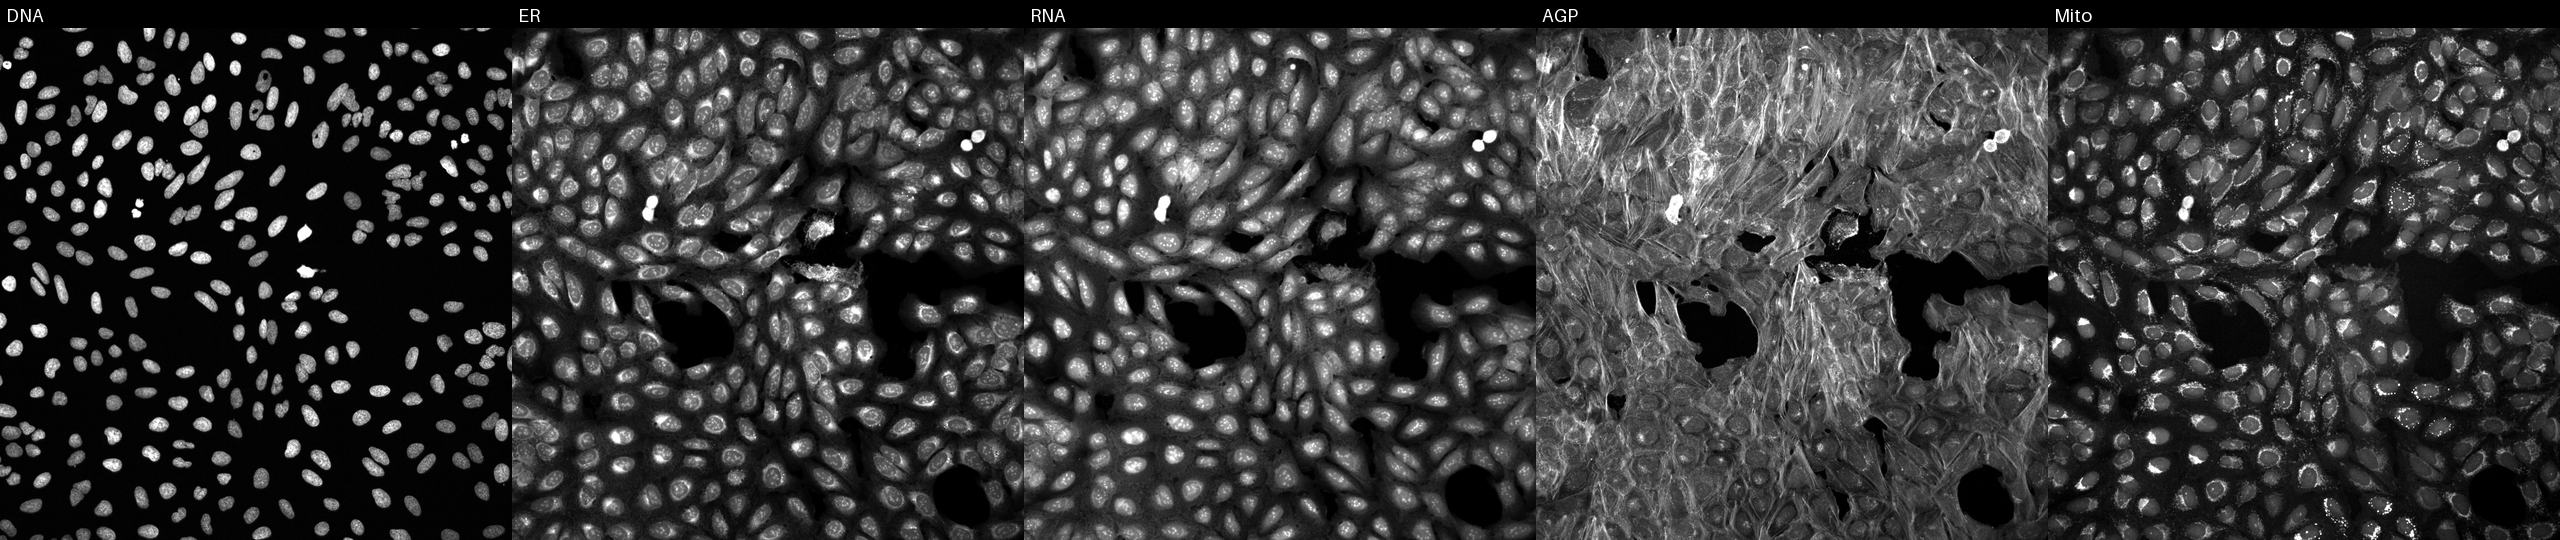
JUMP Cell Painting — COMPOUND plate. U2OS cells treated with DMSO vehicle only (negative control) (JUMP id JCP2022_033924). From left to right: DNA (nuclei); ER (endoplasmic reticulum); RNA (nucleoli and cytoplasmic RNA); AGP (actin cytoskeleton, Golgi, and plasma membrane); Mito (mitochondria). Source 6, plate 110000293083, well O23.